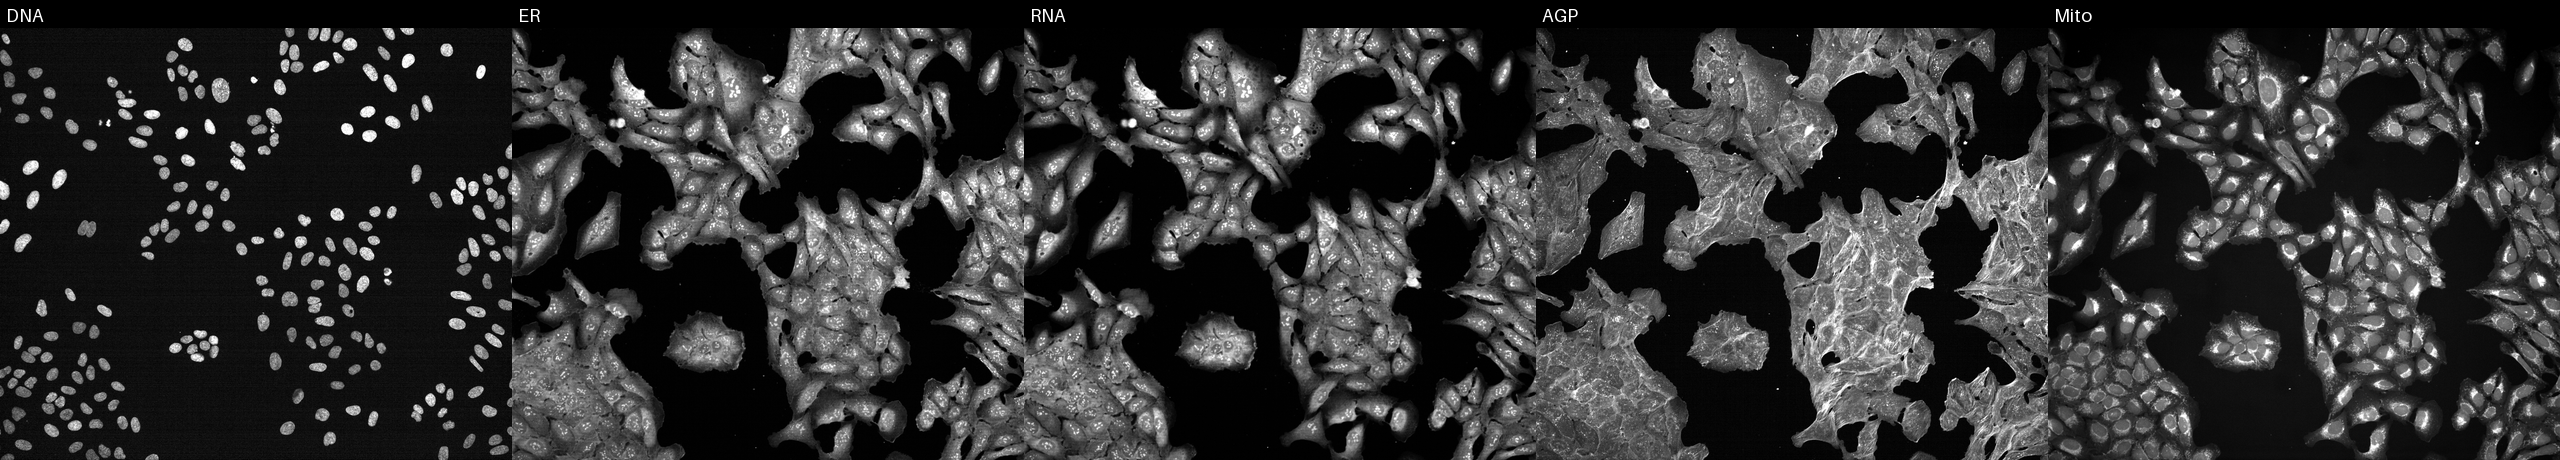
JUMP Cell Painting — TARGET2 plate. U2OS cells treated with a small-molecule compound (InChIKey LMEKQMALGUDUQG-UHFFFAOYSA-N) [SMILES: Cn1cnc([N+](=O)[O-])c1Sc1ncnc2[nH]cnc12] (JUMP id JCP2022_050338). Channels (left→right): DNA, ER, RNA, AGP, and Mito. Source 7, plate CP3-SC1-25, well I08.